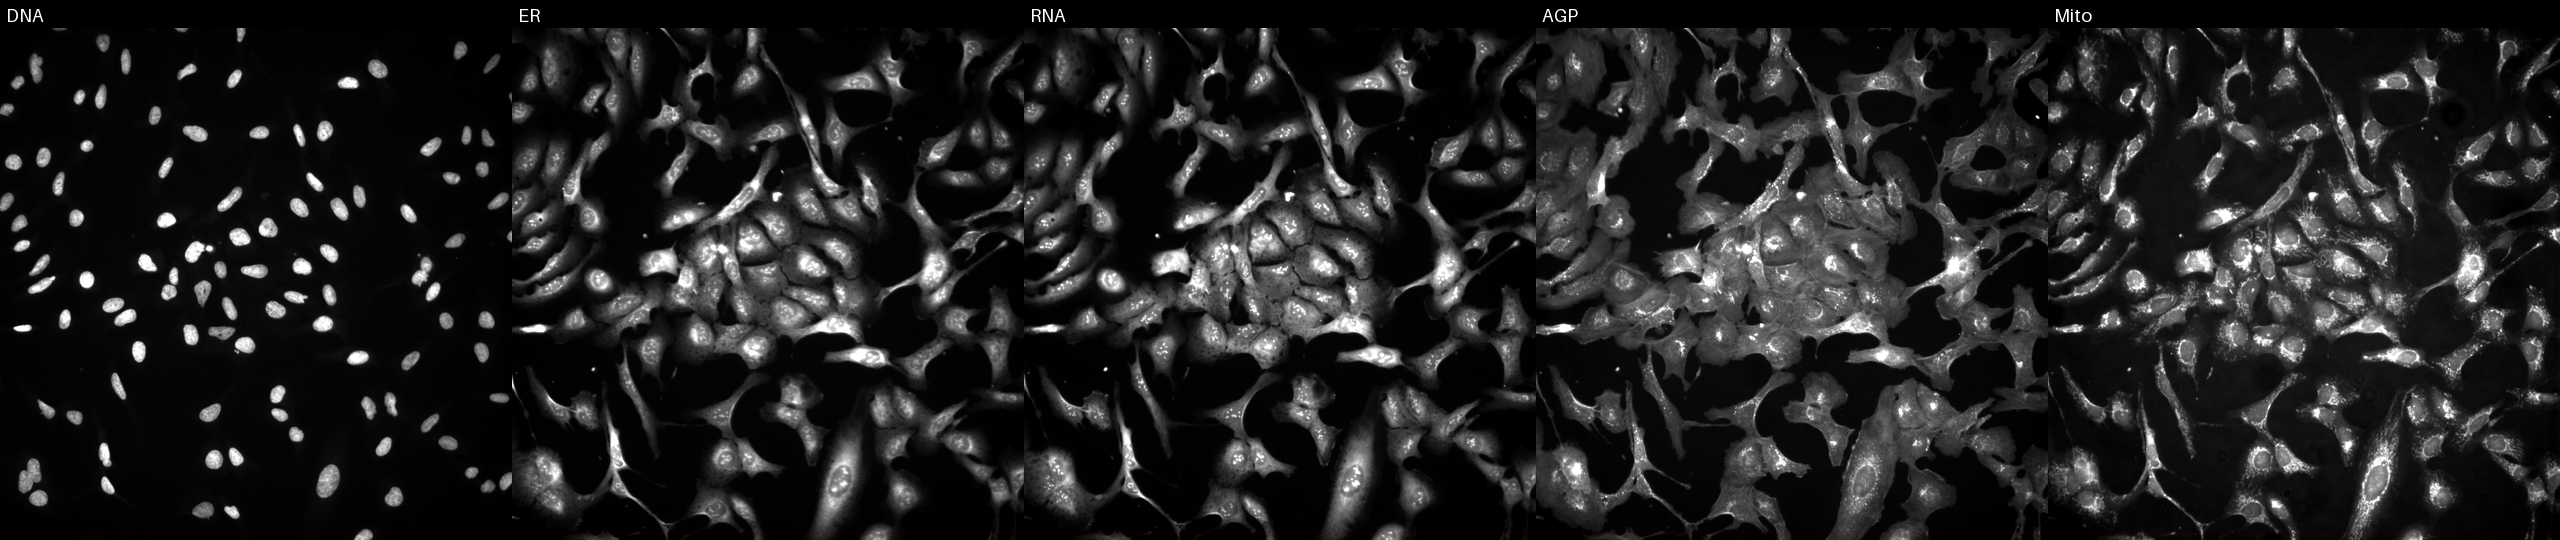
The five panels, left to right, show DNA, ER, RNA, AGP, and Mito. U2OS osteosarcoma cells transduced with an ORF construct for FGFR1. Cell Painting assay, JUMP-CP dataset.